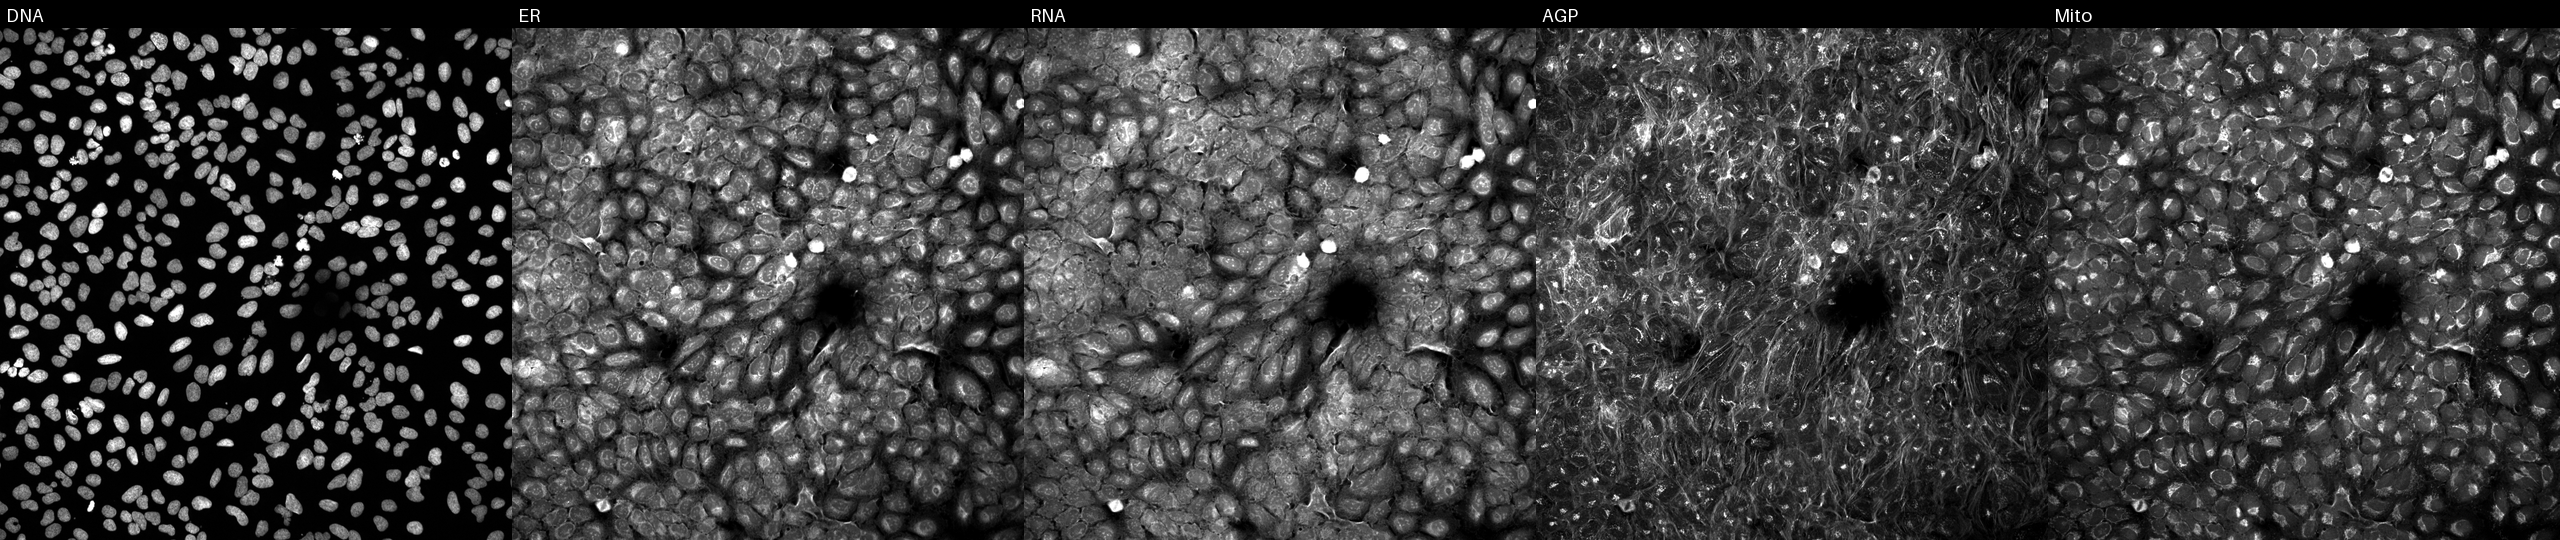
The five panels, left to right, show Hoechst 33342, concanavalin A, SYTO 14, phalloidin and WGA, MitoTracker. U2OS osteosarcoma cells exposed to a small-molecule compound (JUMP id JCP2022_093047). Cell Painting assay, JUMP-CP dataset.